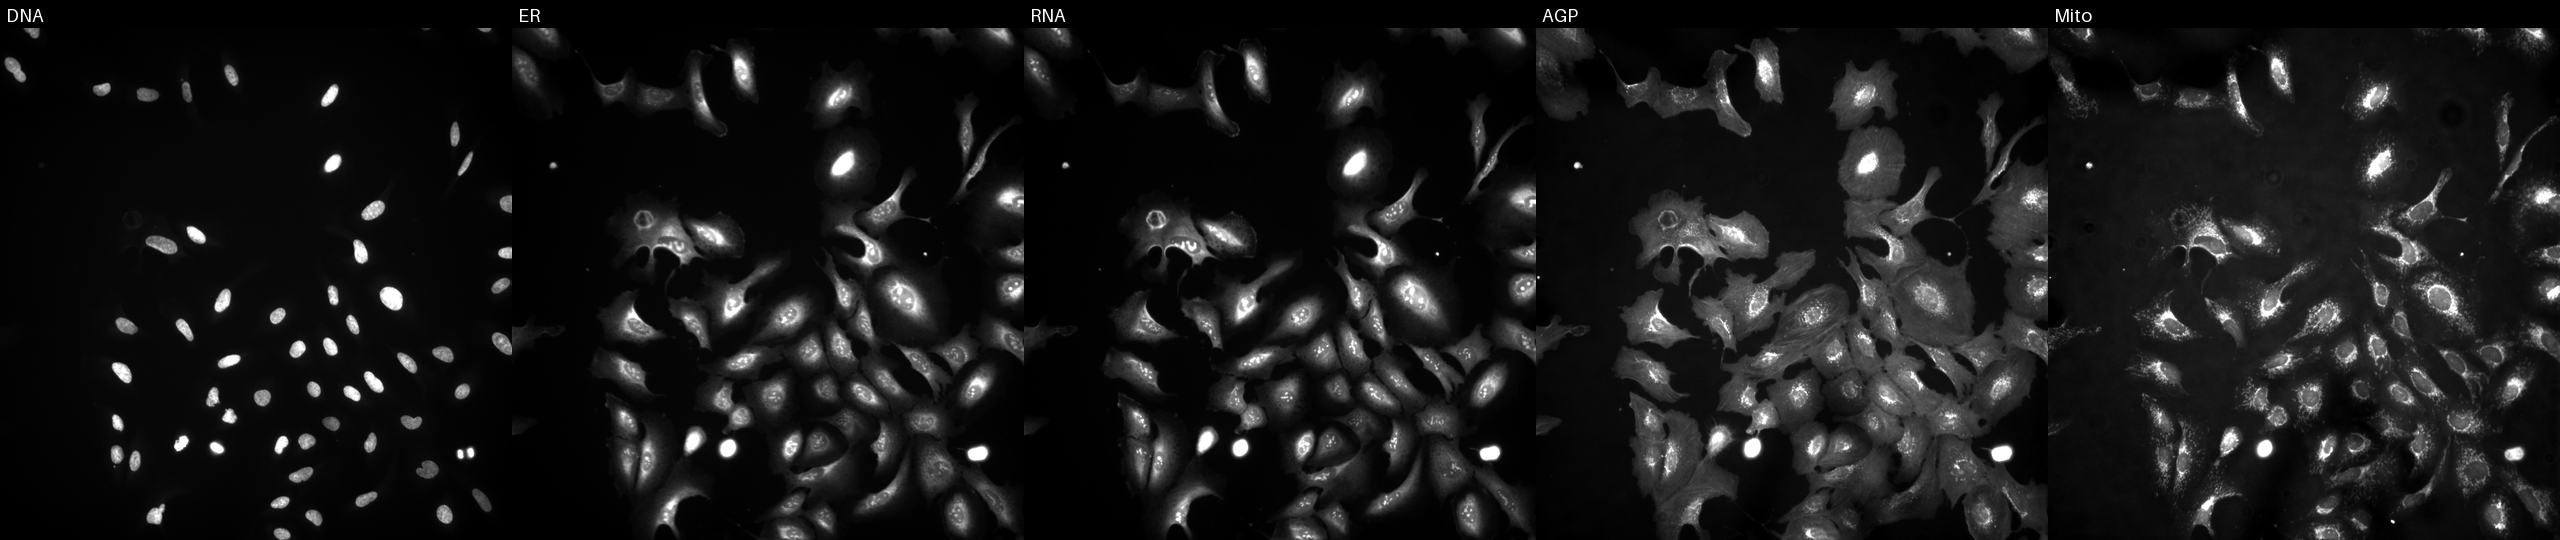
U2OS cells, Cell Painting assay, with CDKN1A overexpressed (ORF). Channels (left→right): Hoechst 33342, concanavalin A, SYTO 14, phalloidin and WGA, MitoTracker. Each panel is percentile-stretched 16-bit fluorescence.